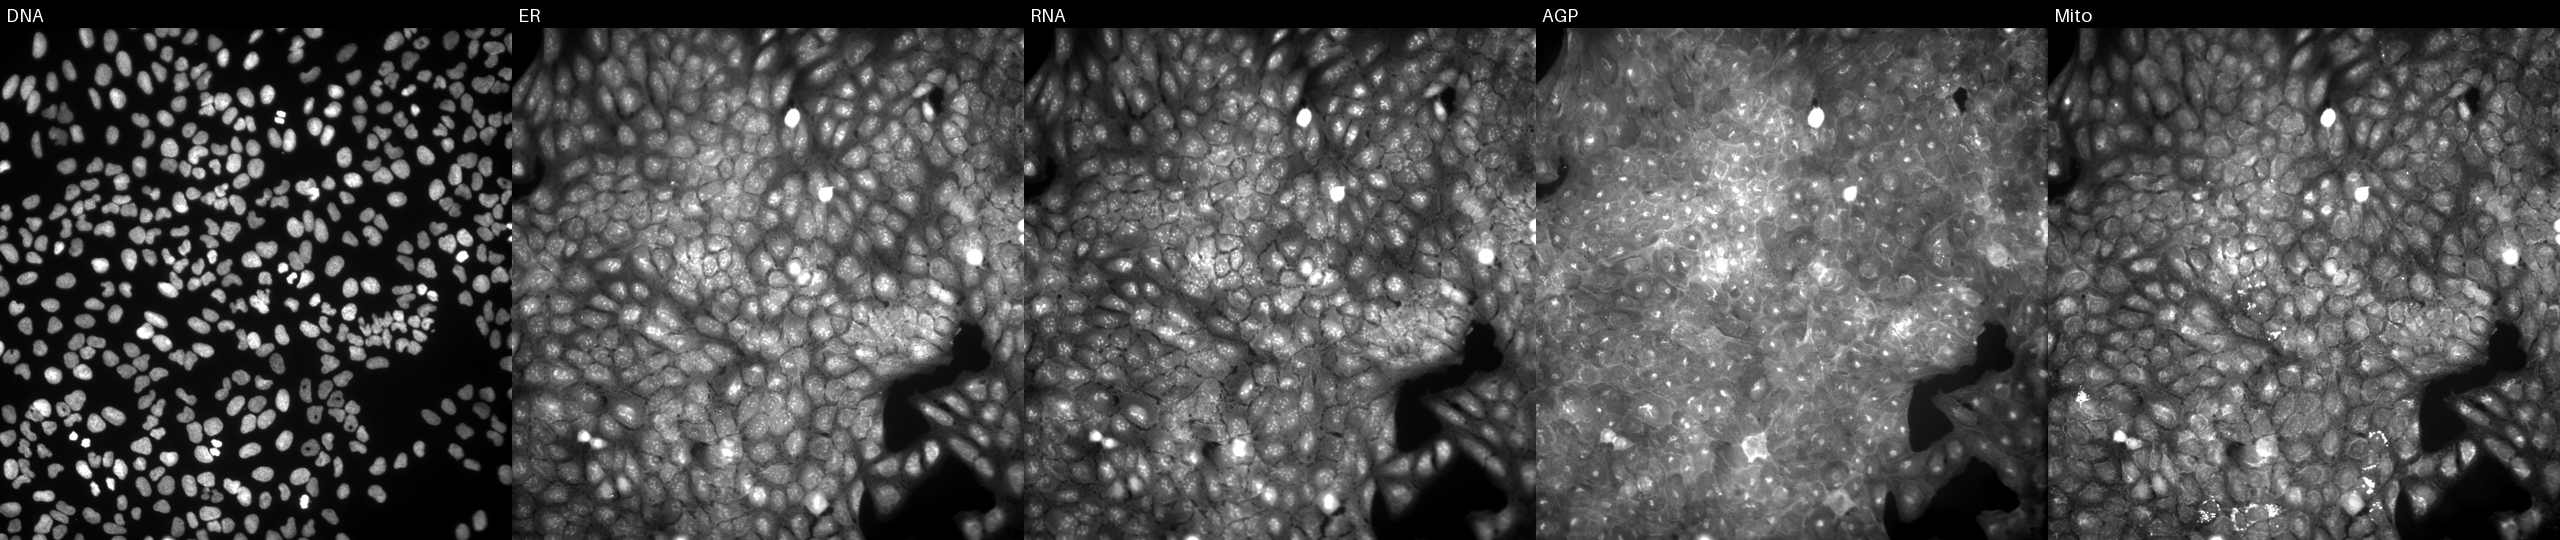
High-content fluorescence microscopy (Cell Painting). Cell line: U2OS. Perturbation: perturbed with a small-molecule compound (InChIKey KFDDPMHUFQEHAL-UHFFFAOYSA-N) (JUMP id JCP2022_044223). Panels show, left to right, DNA, ER, RNA, AGP, and Mito.